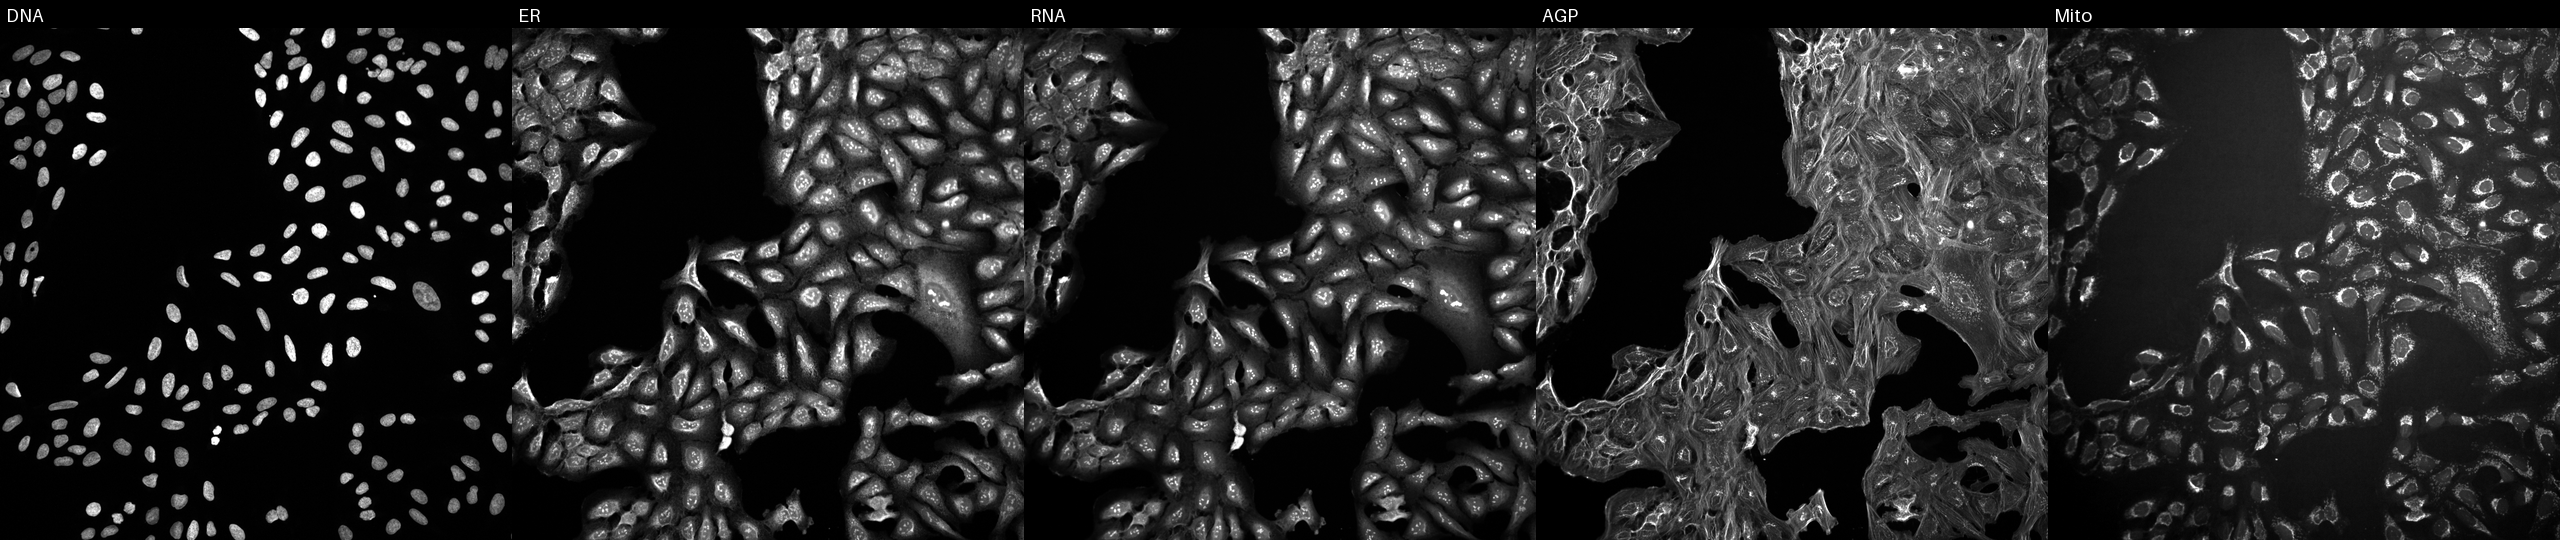
Five-channel Cell Painting image of U2OS cells exposed to a small-molecule compound (InChIKey RRGUKTPIGVIEKM-UHFFFAOYSA-N). From left to right: DNA (nuclei); ER (endoplasmic reticulum); RNA (nucleoli and cytoplasmic RNA); AGP (actin cytoskeleton, Golgi, and plasma membrane); Mito (mitochondria).